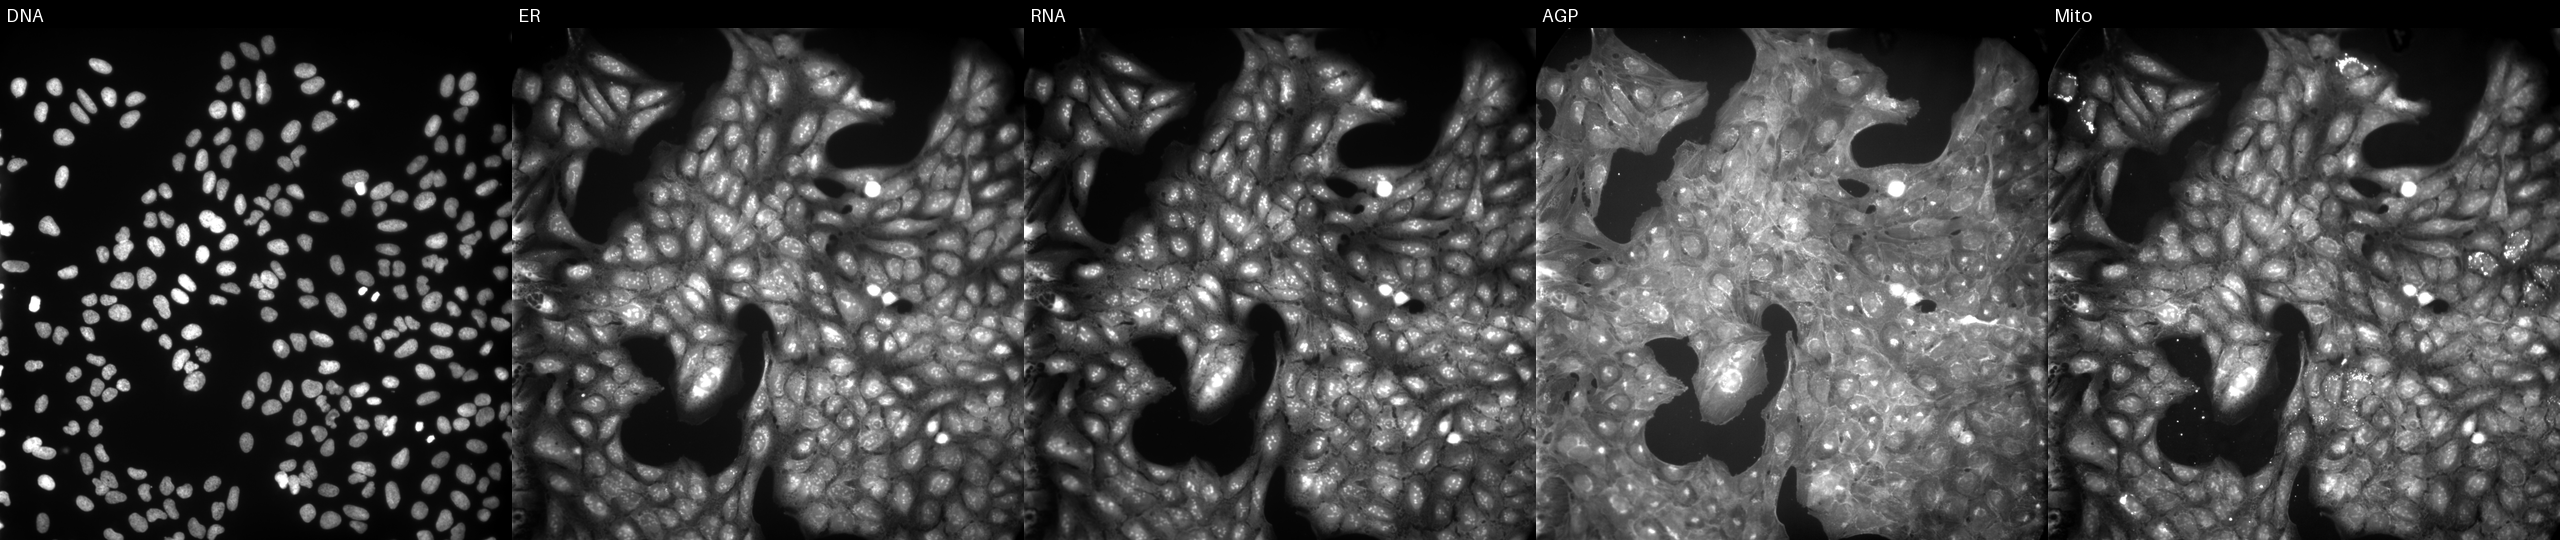
Five-channel Cell Painting image of U2OS cells perturbed with a small-molecule compound (InChIKey MMYGCHWXDWRDHW-UHFFFAOYSA-N) [SMILES: CCOC(=O)NNc1ccc2nonc2c1[N+](=O)[O-]]. From left to right: DNA, ER, RNA, AGP, and Mito. Source 9, plate GR00003382, well AF04.